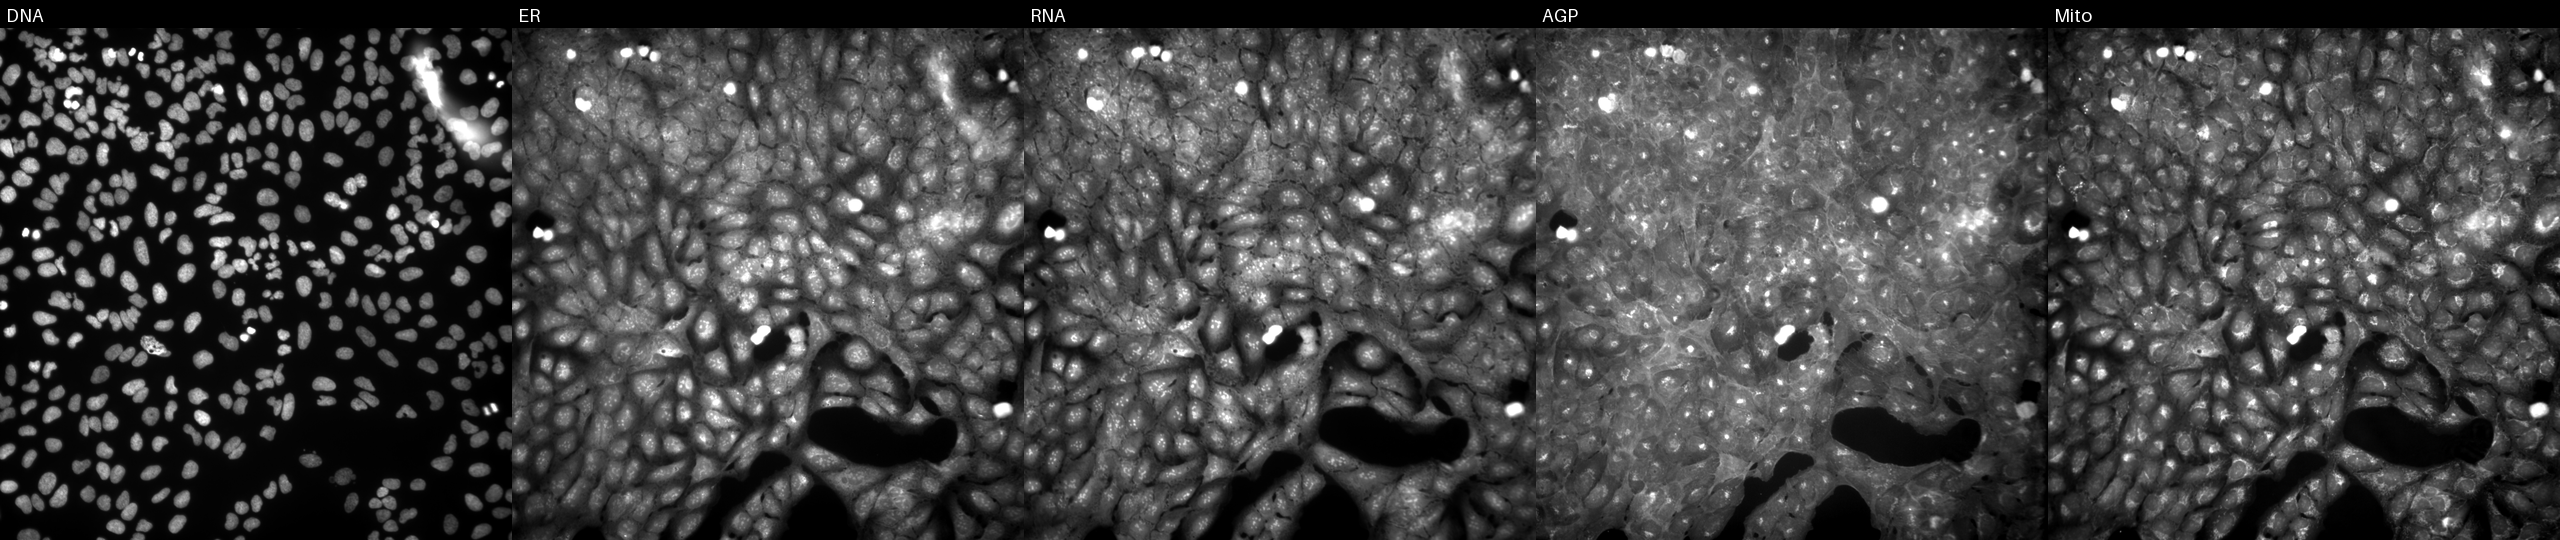
Five-channel Cell Painting image of U2OS cells exposed to a small-molecule compound [SMILES: CC(C)(C)c1cc(Br)ccc1OCC(=O)N=c1nc[nH][nH]1]. The five panels, left to right, show Hoechst 33342, concanavalin A, SYTO 14, phalloidin and WGA, MitoTracker.